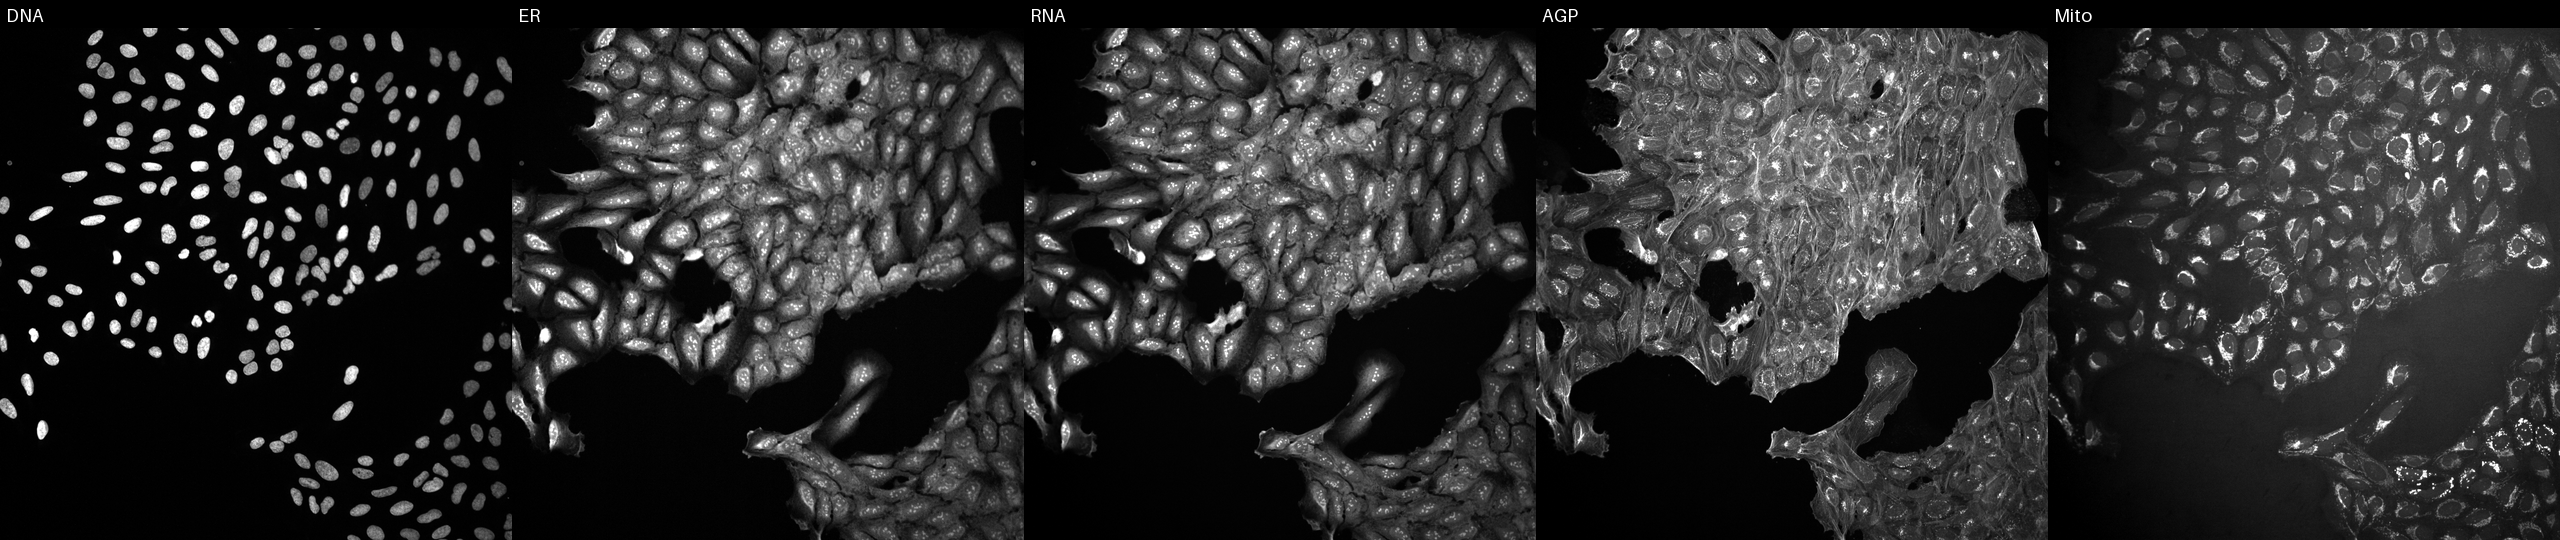
Five-channel Cell Painting image of U2OS cells perturbed with a small-molecule compound (InChIKey VLCUXKCQNFYBKQ-UHFFFAOYSA-N) [SMILES: Cc1ccc(C2CN(C(=O)c3ncccc3C)C3C4CCN(CC4)C23)cc1] (JUMP id JCP2022_094689). Panels show, left to right, DNA (nuclei); ER (endoplasmic reticulum); RNA (nucleoli and cytoplasmic RNA); AGP (actin cytoskeleton, Golgi, and plasma membrane); Mito (mitochondria). Source 10, plate Dest210531-152149, well G16.